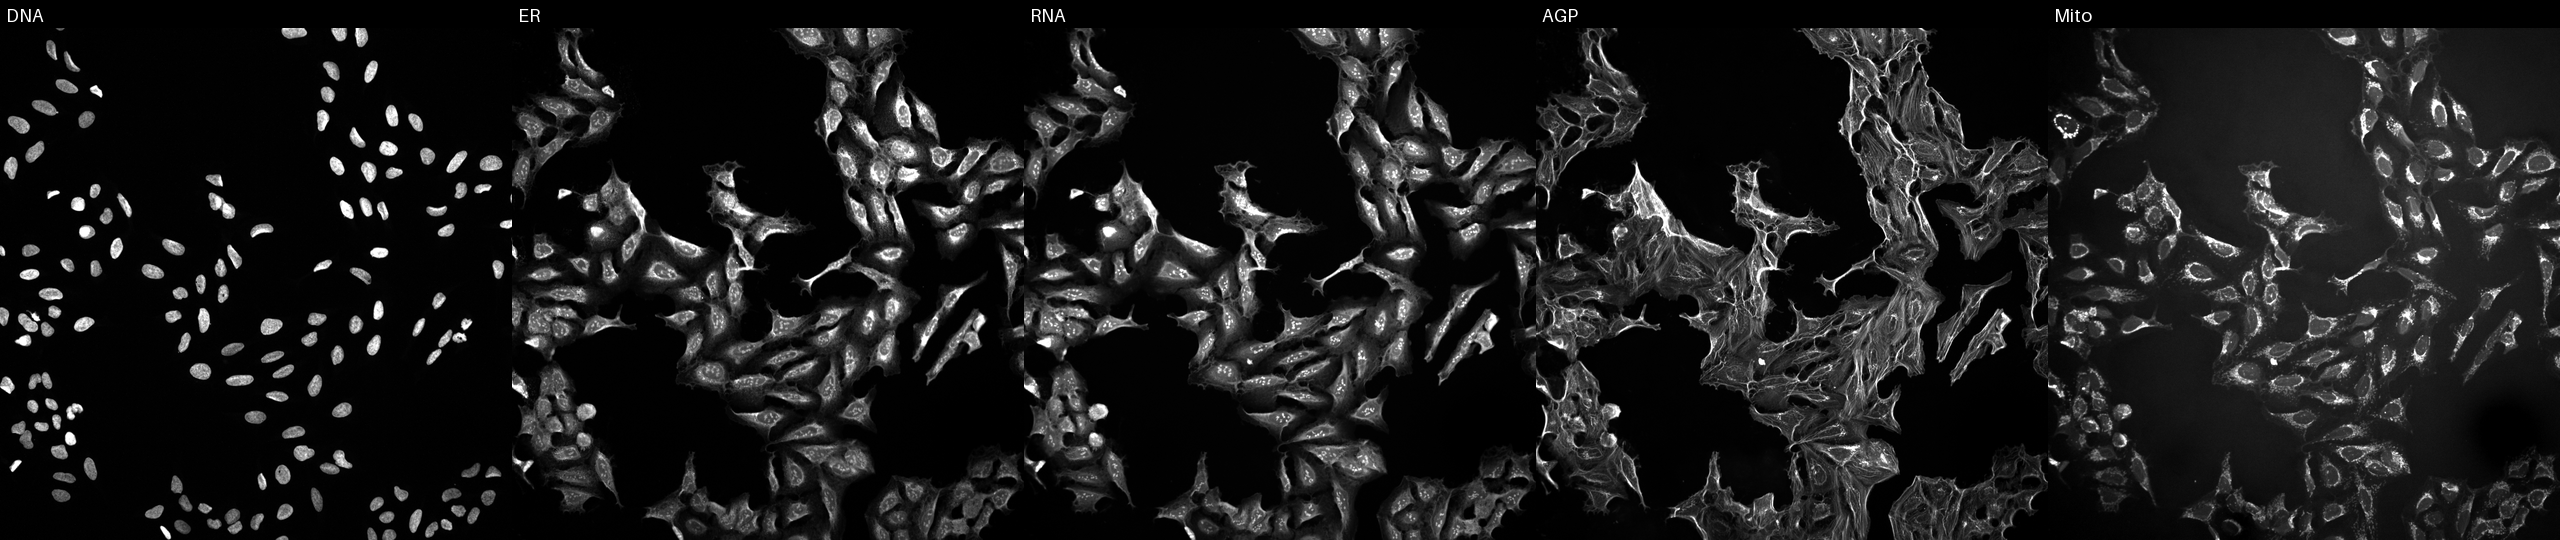
From left to right: DNA, ER, RNA, AGP, and Mito. U2OS osteosarcoma cells exposed to a small-molecule compound [SMILES: CCCC(CCC)C(=O)NCc1ccc2c(cnn2-c2ccccc2OC)c1] (JUMP id JCP2022_097564). Cell Painting assay, JUMP-CP dataset. Source 10, plate Dest210726-160150, well M06.